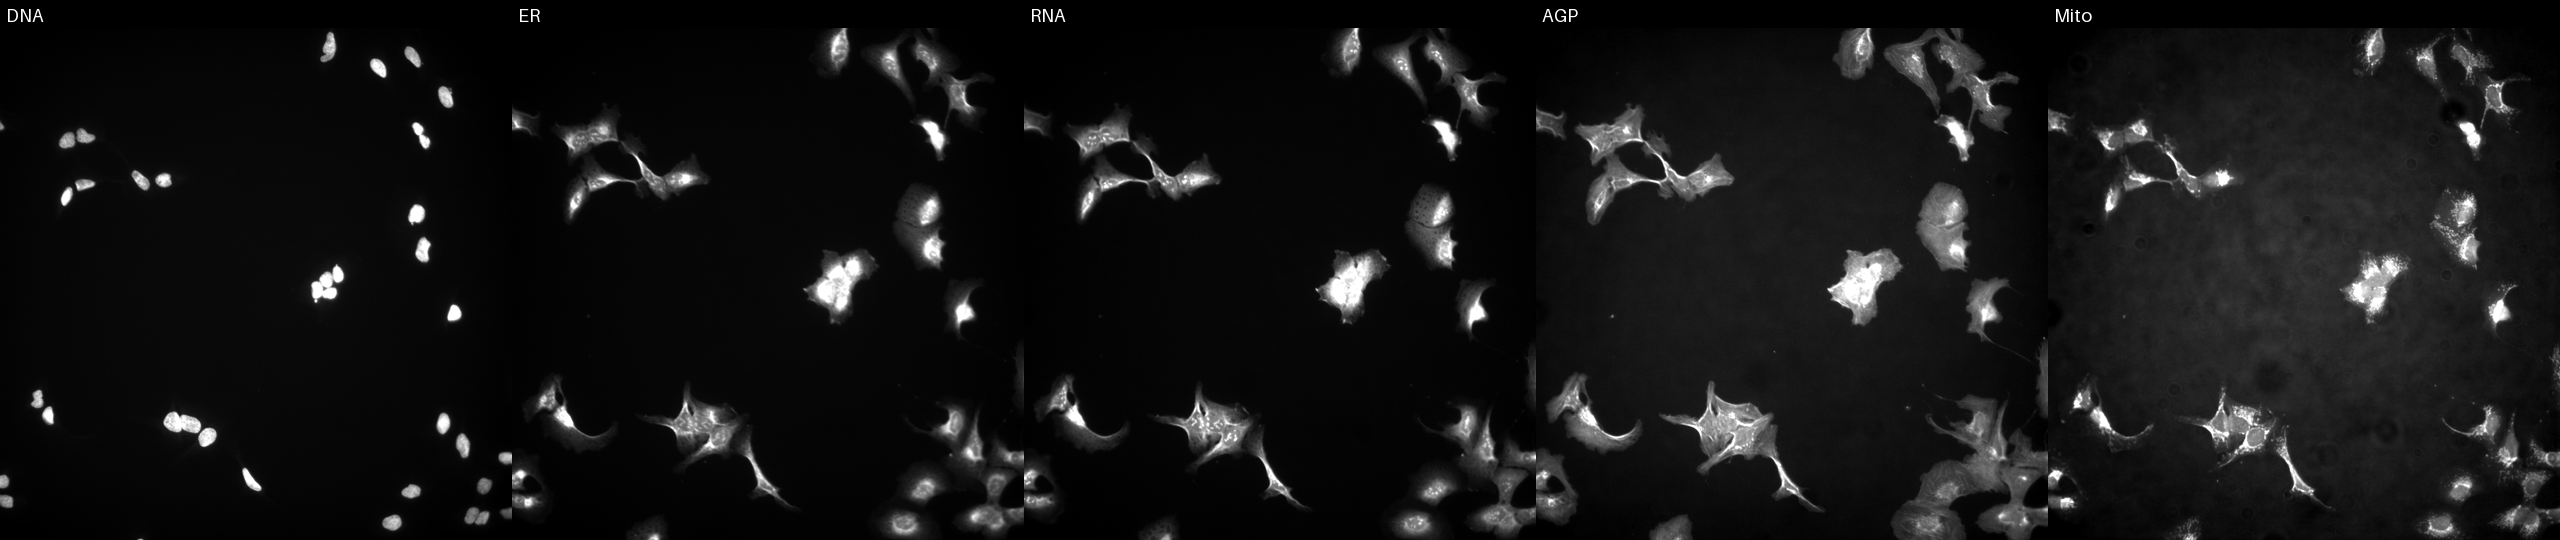
This image strip shows the five Cell Painting channels for a single field of U2OS cells in an empty control well (no perturbation) (JUMP id JCP2022_999999). Panels show, left to right, DNA, ER, RNA, AGP, and Mito.